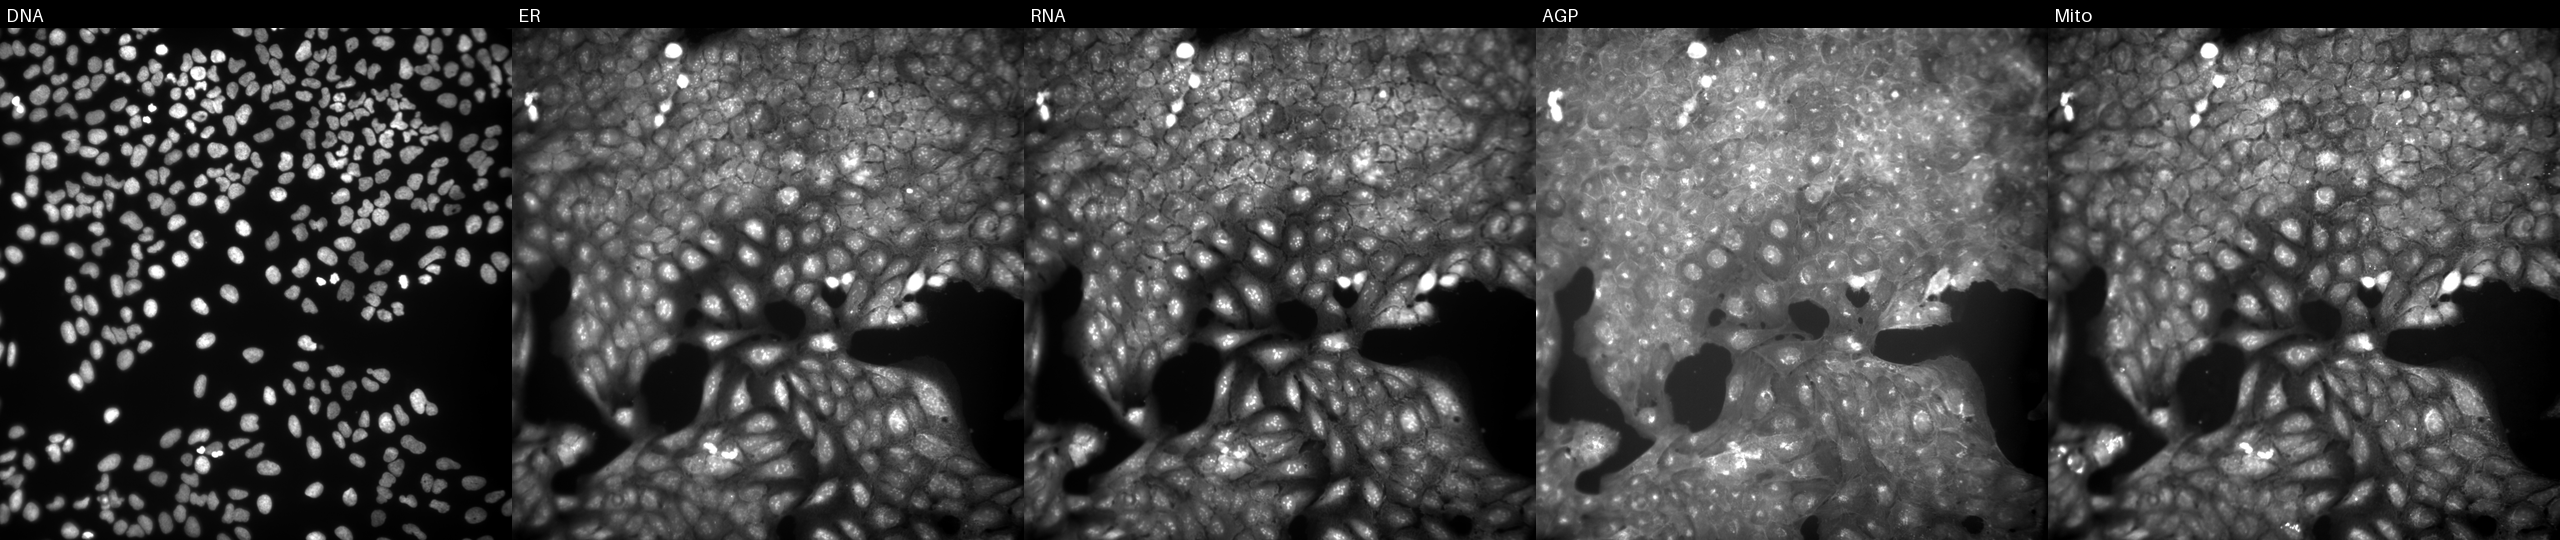
U2OS cells, Cell Painting assay, perturbed with a small-molecule compound (InChIKey ROZHPHAJMCSPIN-UHFFFAOYSA-N). From left to right: DNA (nuclei); ER (endoplasmic reticulum); RNA (nucleoli and cytoplasmic RNA); AGP (actin cytoskeleton, Golgi, and plasma membrane); Mito (mitochondria). Each panel is percentile-stretched 16-bit fluorescence.